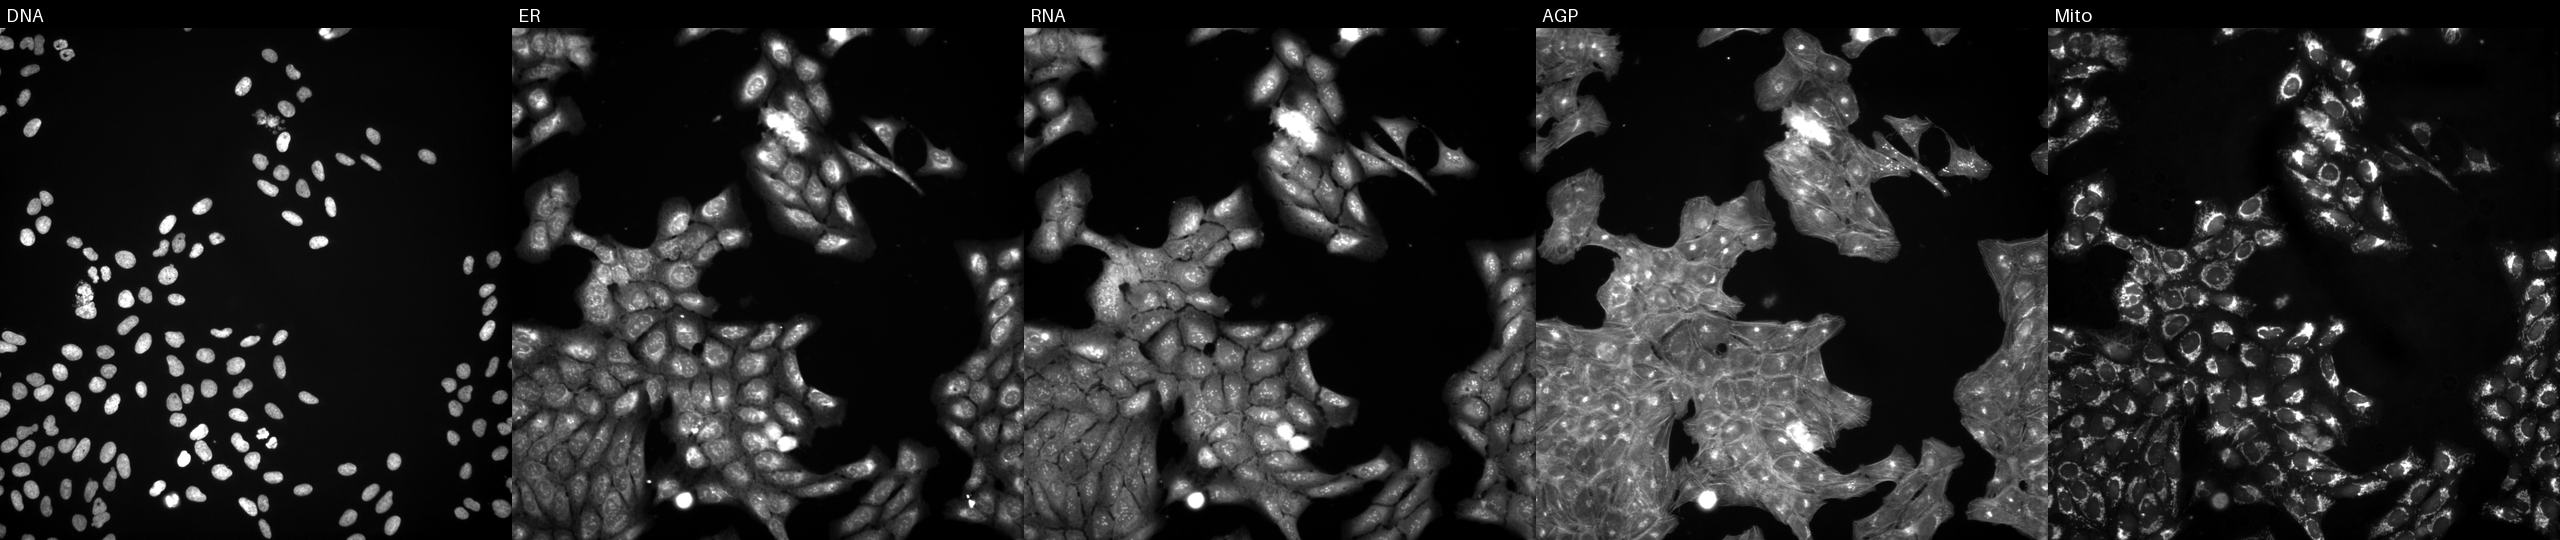
JUMP Cell Painting — TARGET2 plate. U2OS cells exposed to DMSO alone as a negative control (JUMP id JCP2022_033924). Channels (left→right): DNA (nuclei); ER (endoplasmic reticulum); RNA (nucleoli and cytoplasmic RNA); AGP (actin cytoskeleton, Golgi, and plasma membrane); Mito (mitochondria).